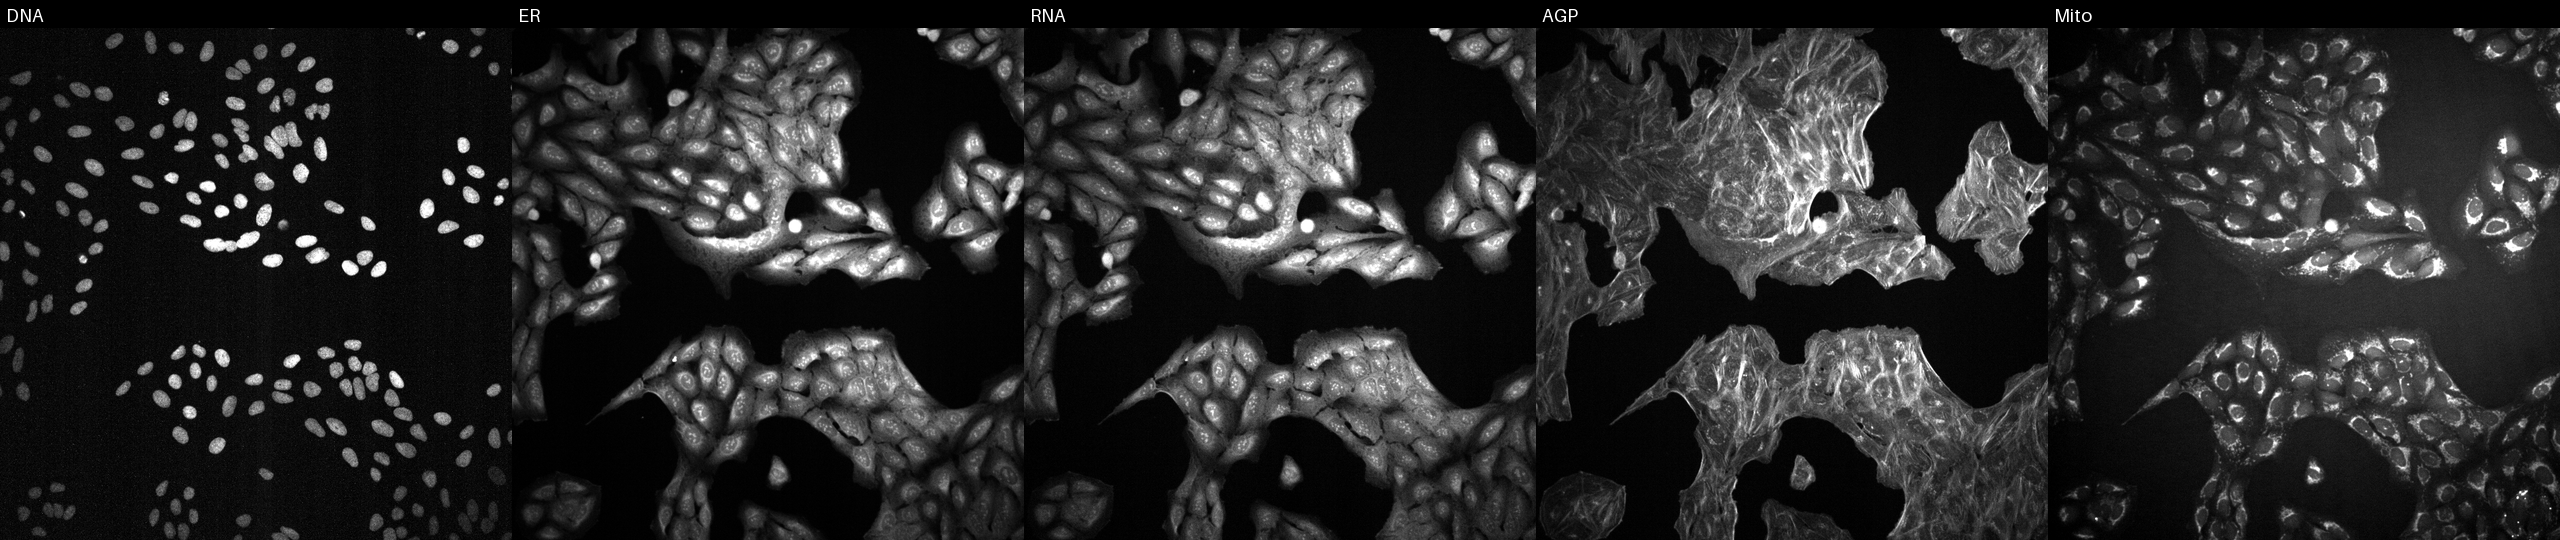
Five-channel Cell Painting image of U2OS cells exposed to a small-molecule compound (JUMP id JCP2022_041253). Panels show, left to right, Hoechst 33342, concanavalin A, SYTO 14, phalloidin and WGA, MitoTracker.